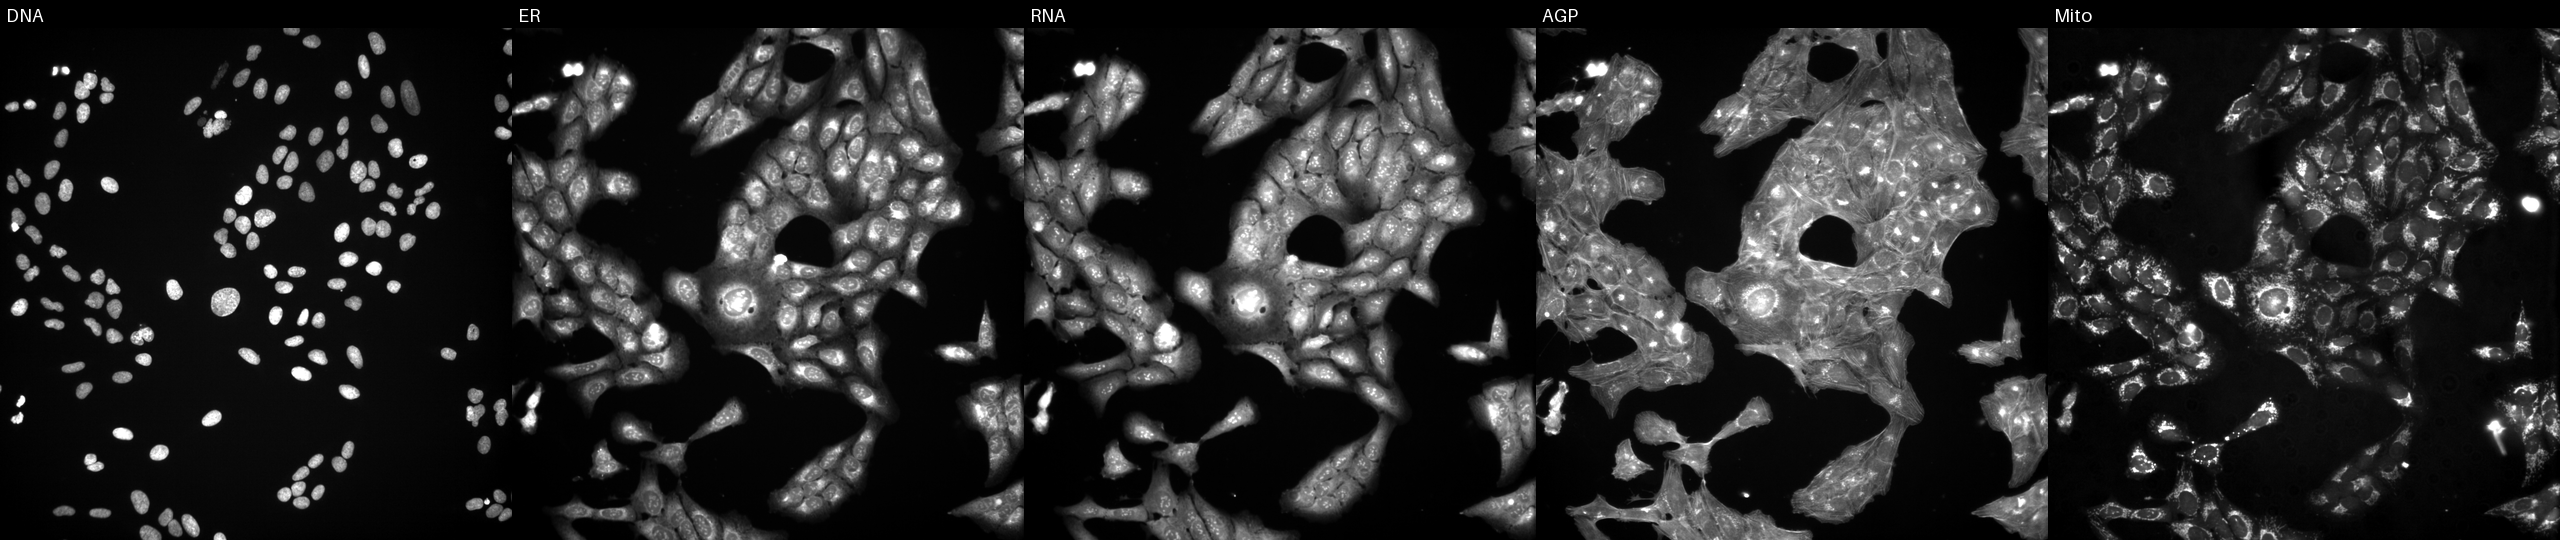
Channels (left→right): DNA (nuclei); ER (endoplasmic reticulum); RNA (nucleoli and cytoplasmic RNA); AGP (actin cytoskeleton, Golgi, and plasma membrane); Mito (mitochondria). U2OS osteosarcoma cells treated with a small-molecule compound (InChIKey ULYONBAOIMCNEH-UHFFFAOYSA-N) [SMILES: COc1ccc(Cl)cc1C1(F)C(=O)Nc2cc(C(F)(F)F)ccc21] (JUMP id JCP2022_090051). Cell Painting assay, JUMP-CP dataset.